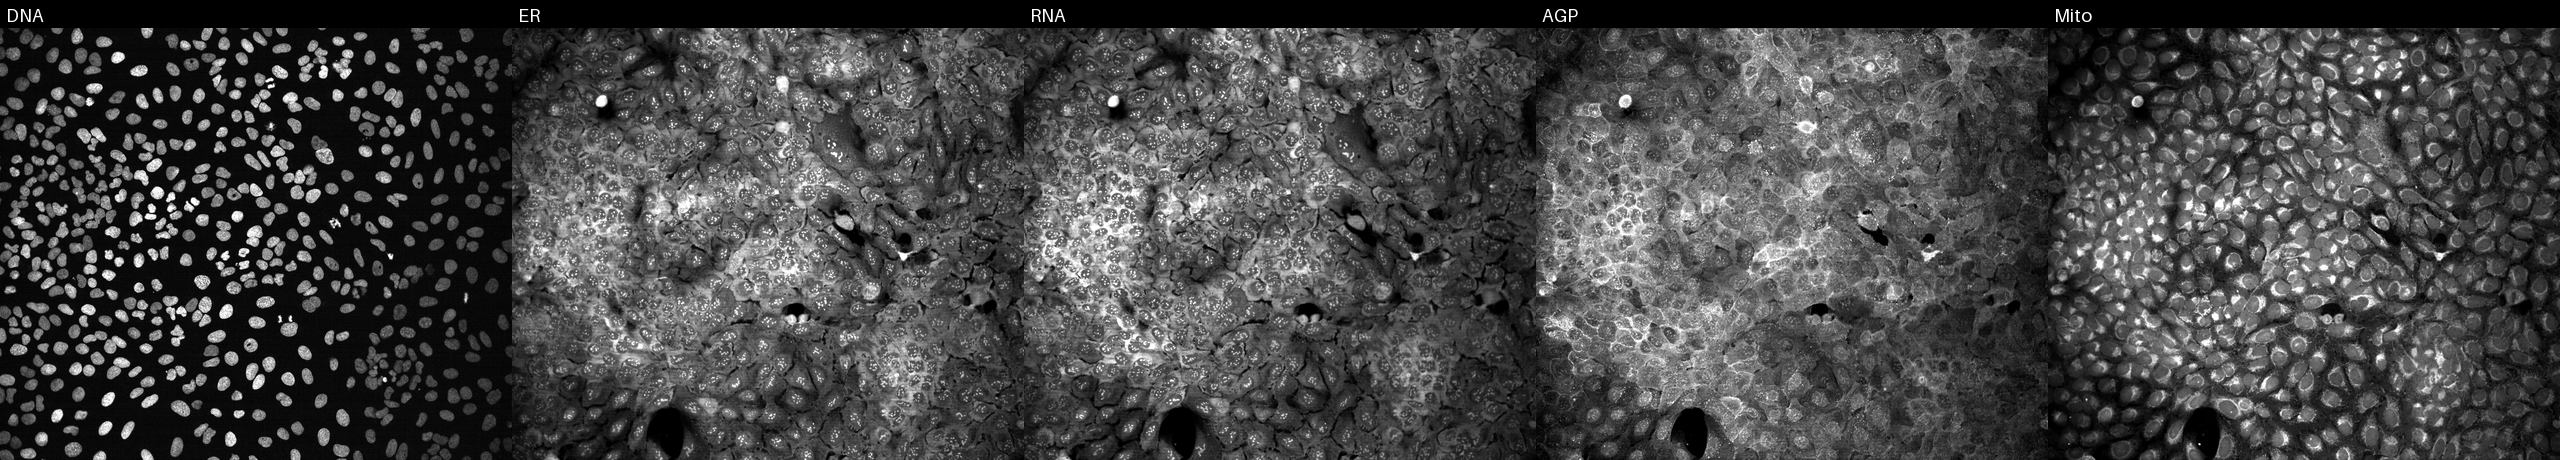
High-content fluorescence microscopy (Cell Painting). Cell line: U2OS. Perturbation: treated with DMSO vehicle only (negative control). The five panels, left to right, show DNA, ER, RNA, AGP, and Mito. Source 13, plate CP-CC9-R5-01, well H23.